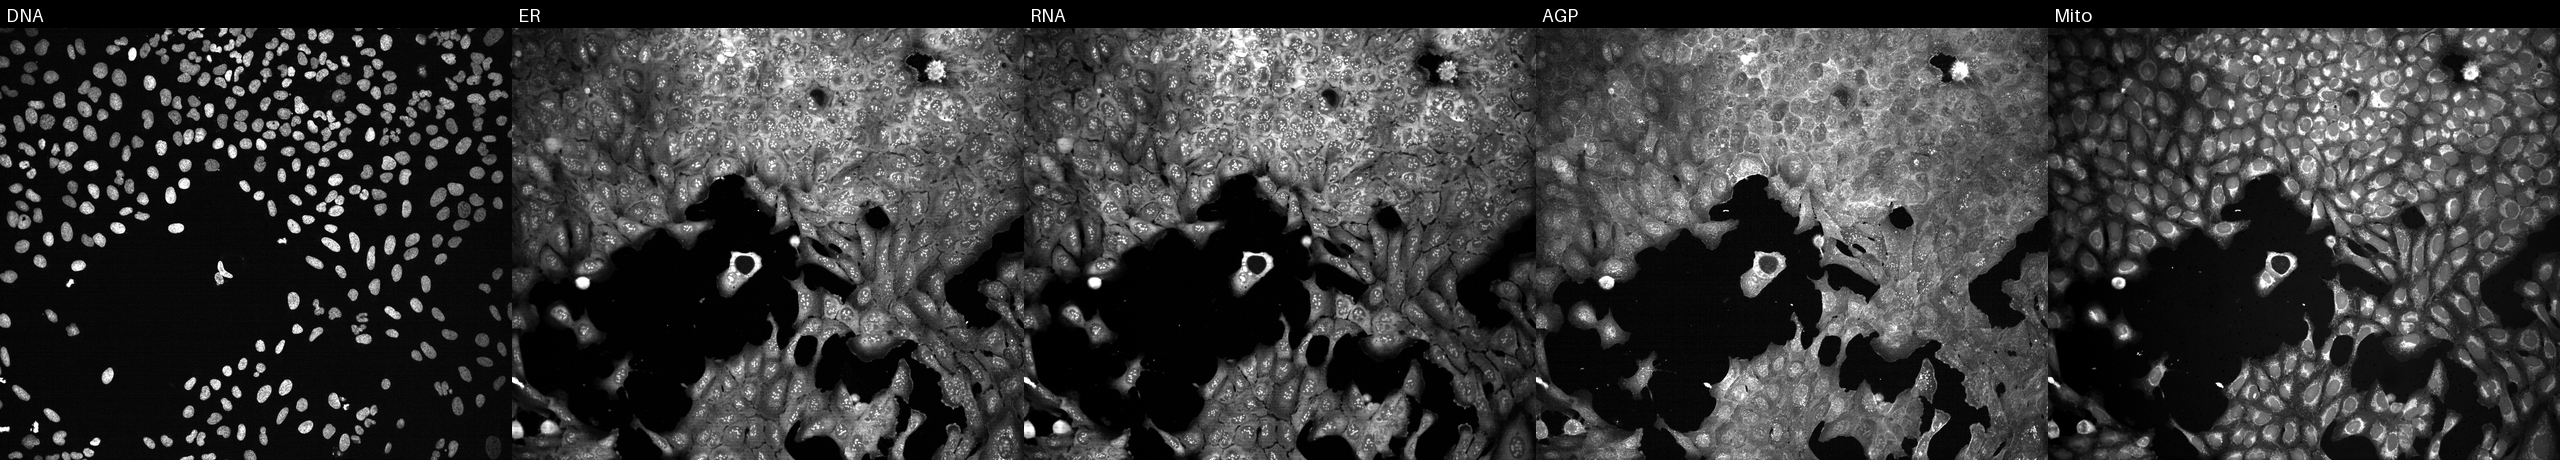
This image strip shows the five Cell Painting channels for a single field of U2OS cells with a non-targeting CRISPR guide (negative control). From left to right: Hoechst 33342, concanavalin A, SYTO 14, phalloidin and WGA, MitoTracker.